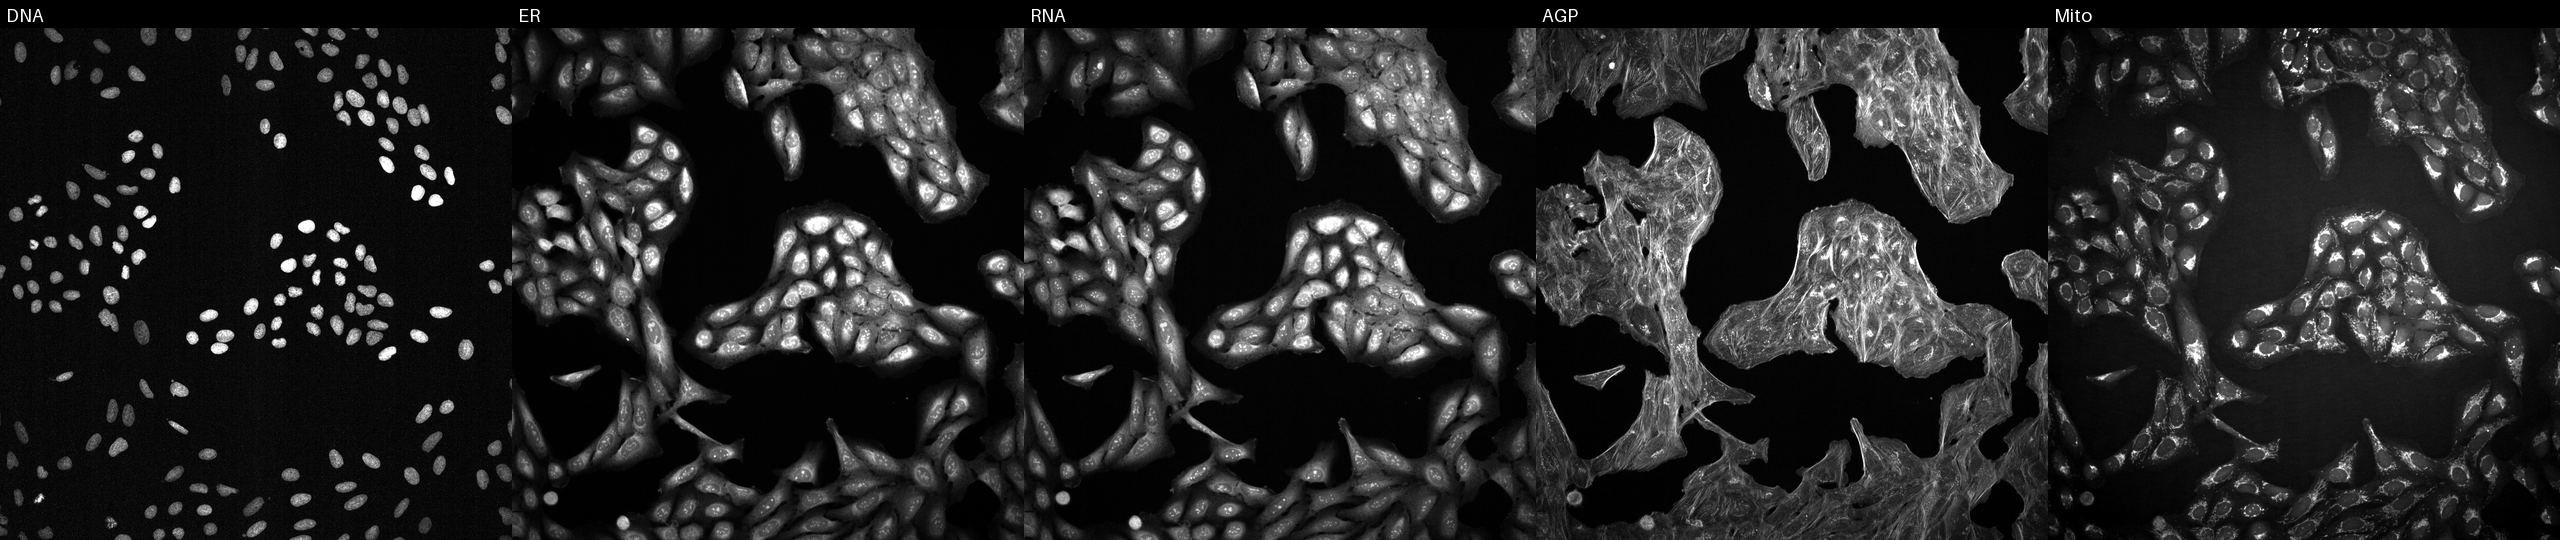
From left to right: DNA (nuclei); ER (endoplasmic reticulum); RNA (nucleoli and cytoplasmic RNA); AGP (actin cytoskeleton, Golgi, and plasma membrane); Mito (mitochondria). U2OS osteosarcoma cells perturbed with a small-molecule compound (InChIKey IBAQFPQHRJAVAV-UHFFFAOYSA-N) (JUMP id JCP2022_033936). Cell Painting assay, JUMP-CP dataset.